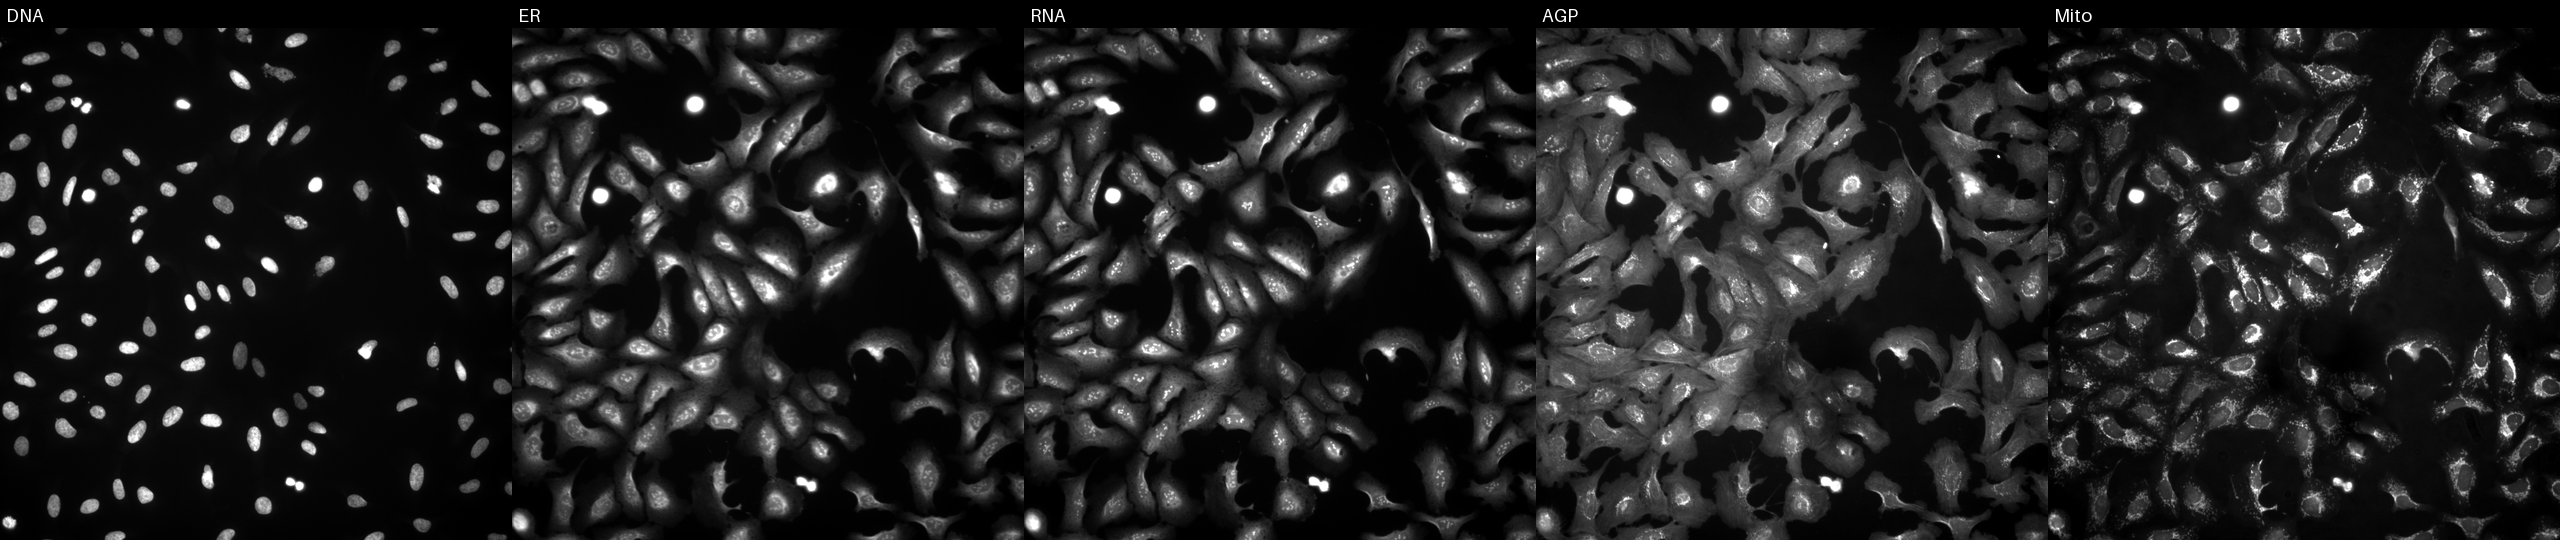
U2OS cells, Cell Painting assay, with ACOT13 overexpressed (ORF) (JUMP id JCP2022_903445). Channels (left→right): DNA (nuclei); ER (endoplasmic reticulum); RNA (nucleoli and cytoplasmic RNA); AGP (actin cytoskeleton, Golgi, and plasma membrane); Mito (mitochondria). Each panel is percentile-stretched 16-bit fluorescence.